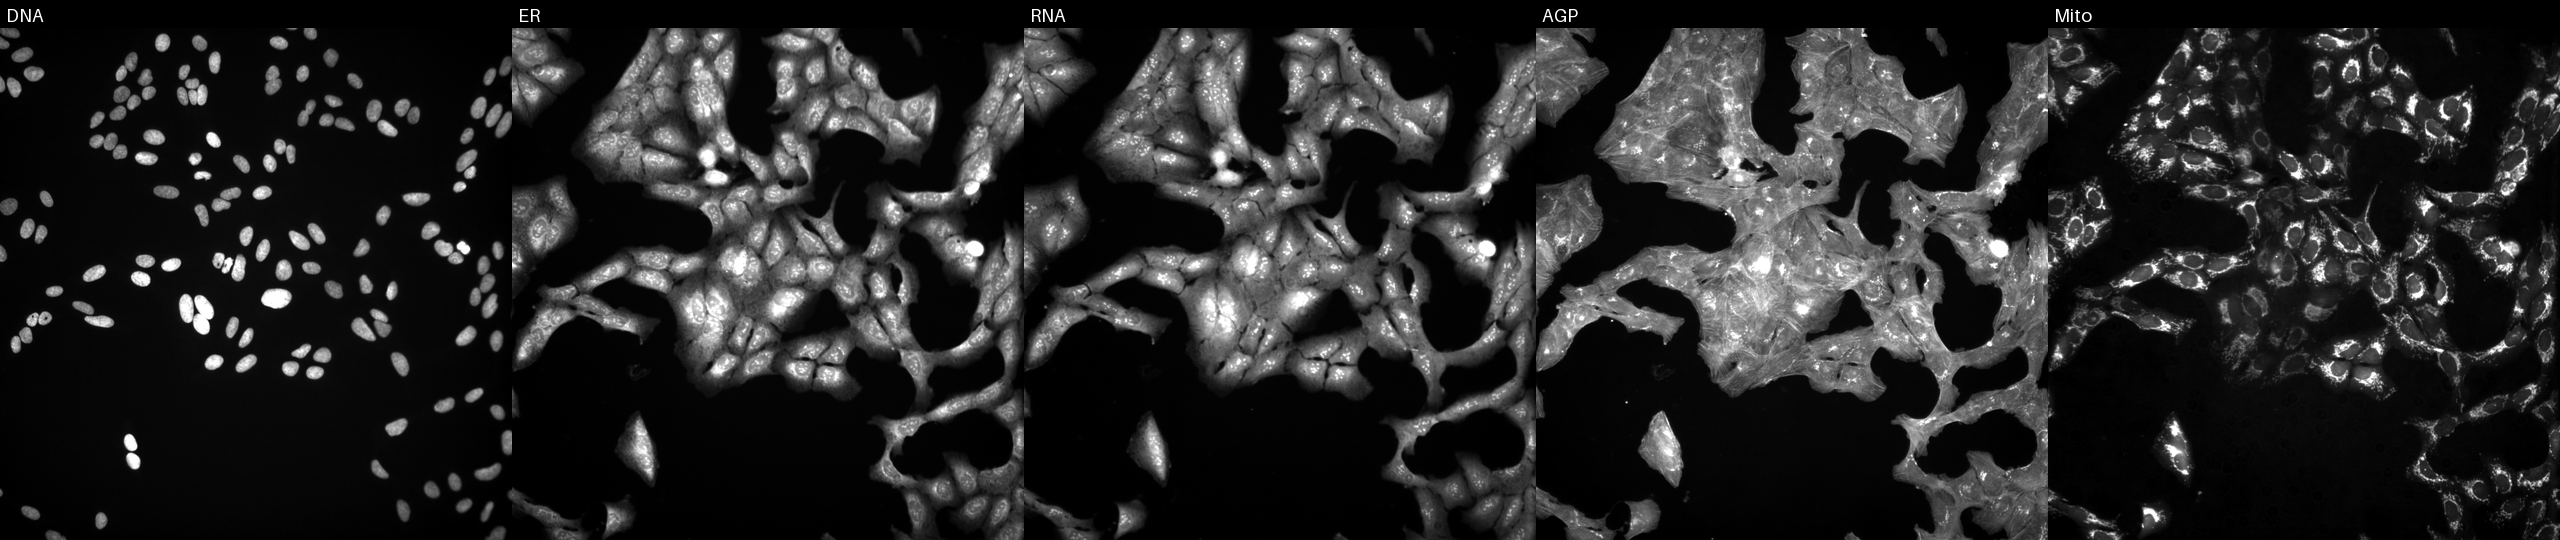
High-content fluorescence microscopy (Cell Painting). Cell line: U2OS. Perturbation: perturbed with a small-molecule compound (InChIKey BLVQHYHDYFTPDV-UHFFFAOYSA-N) (JUMP id JCP2022_007175). From left to right: Hoechst 33342, concanavalin A, SYTO 14, phalloidin and WGA, MitoTracker. Source 3, plate JCPQC051, well N04.